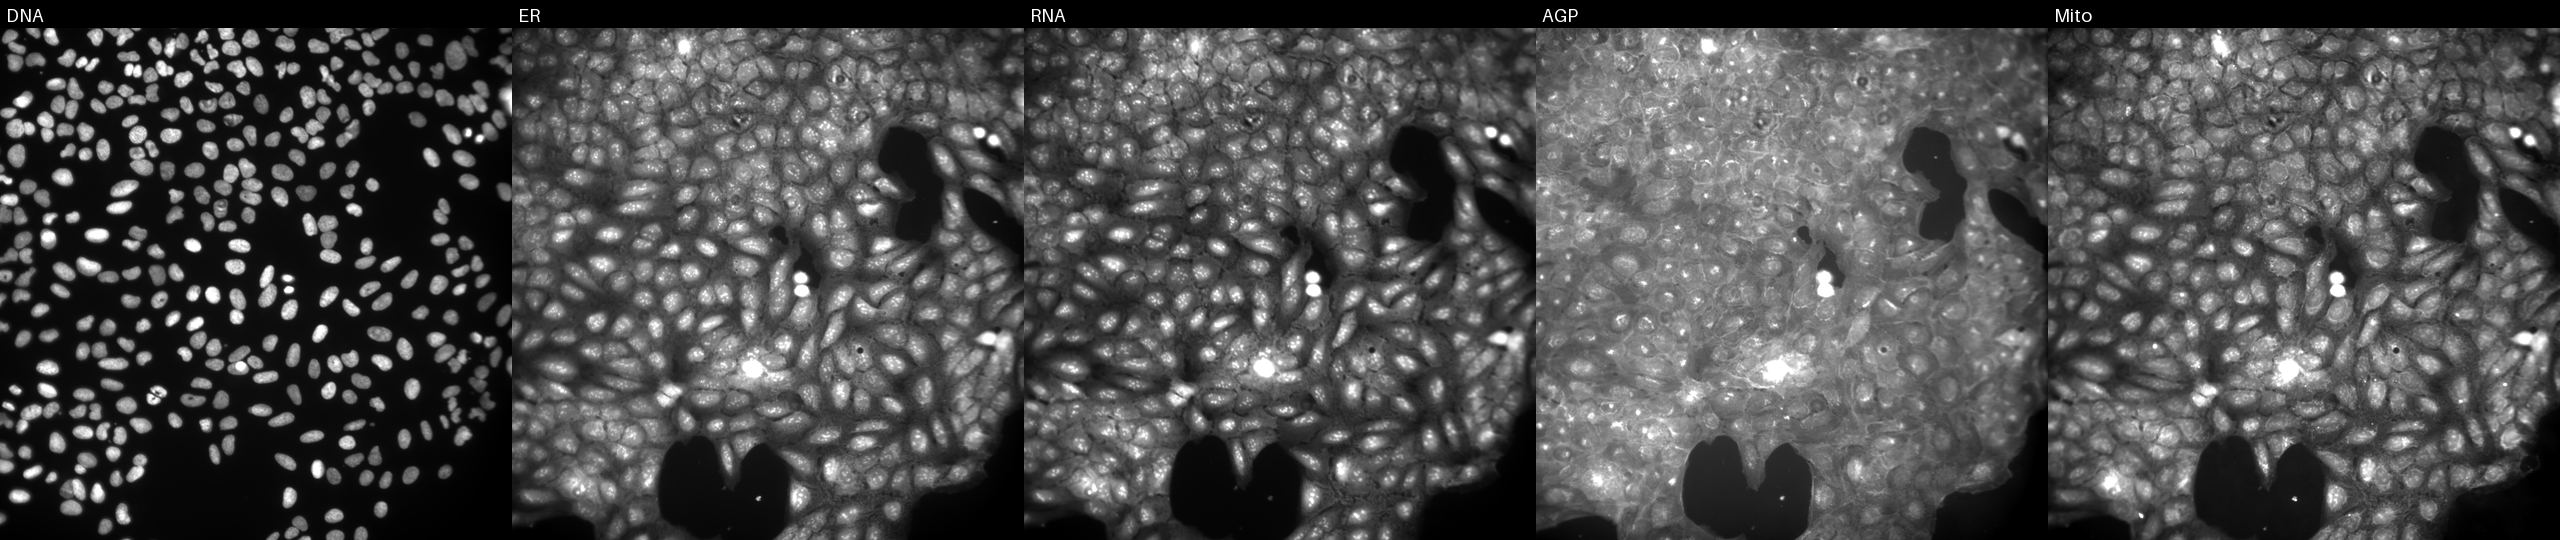
This image strip shows the five Cell Painting channels for a single field of U2OS cells treated with a small-molecule compound (JUMP id JCP2022_008944). The five panels, left to right, show Hoechst 33342, concanavalin A, SYTO 14, phalloidin and WGA, MitoTracker. Source 9, plate GR00003382, well C44.